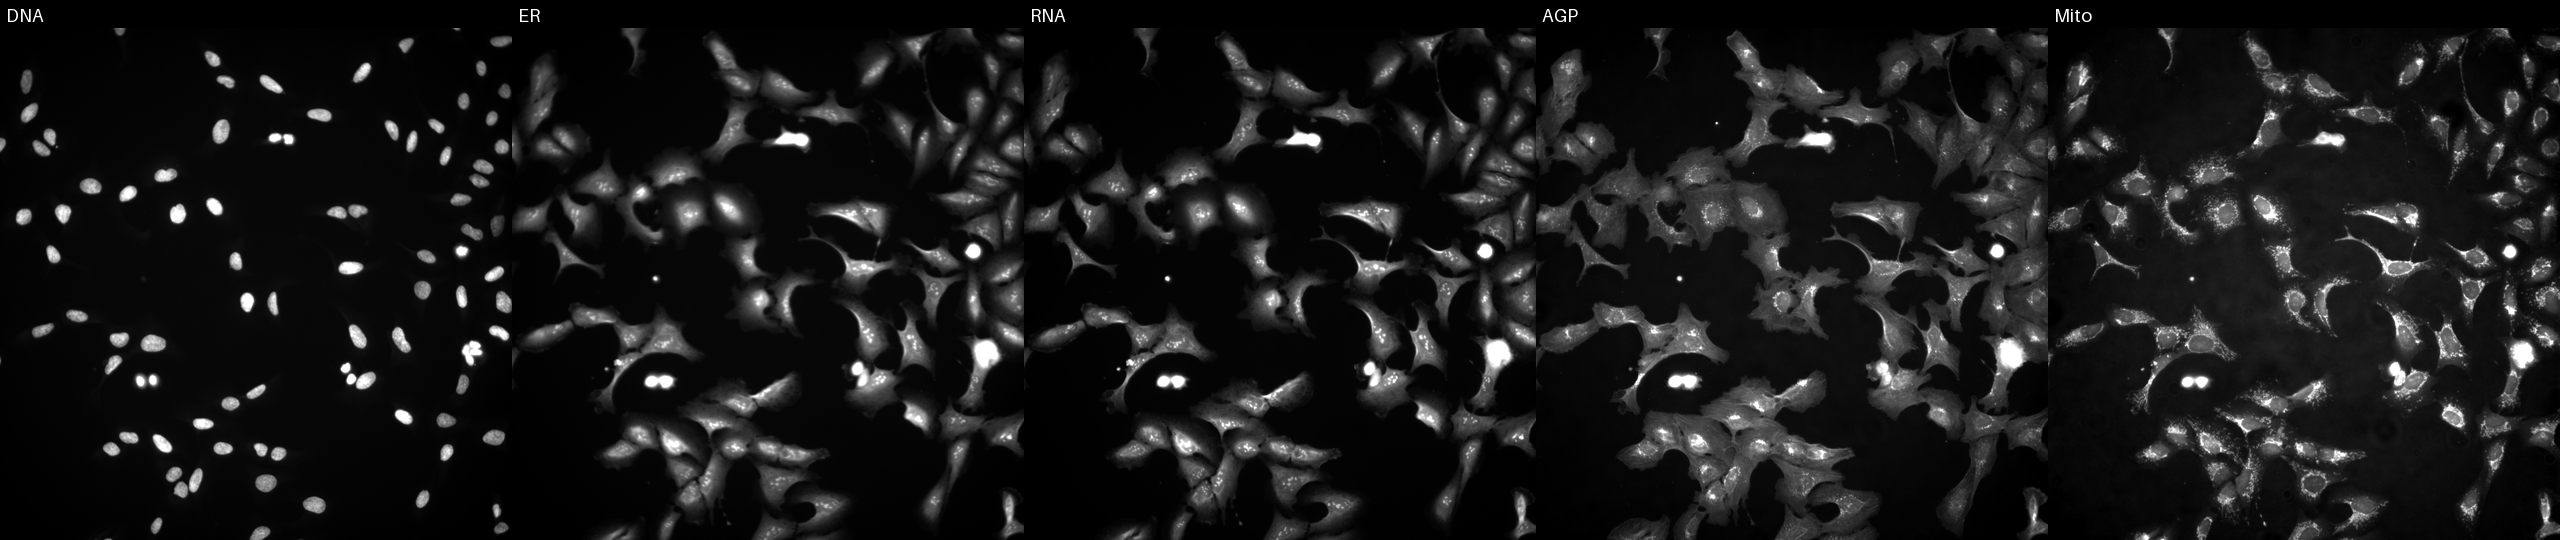
JUMP Cell Painting — ORF plate. U2OS cells overexpressing ZNF268 via ORF transduction (JUMP id JCP2022_907181). Channels (left→right): DNA (nuclei); ER (endoplasmic reticulum); RNA (nucleoli and cytoplasmic RNA); AGP (actin cytoskeleton, Golgi, and plasma membrane); Mito (mitochondria).